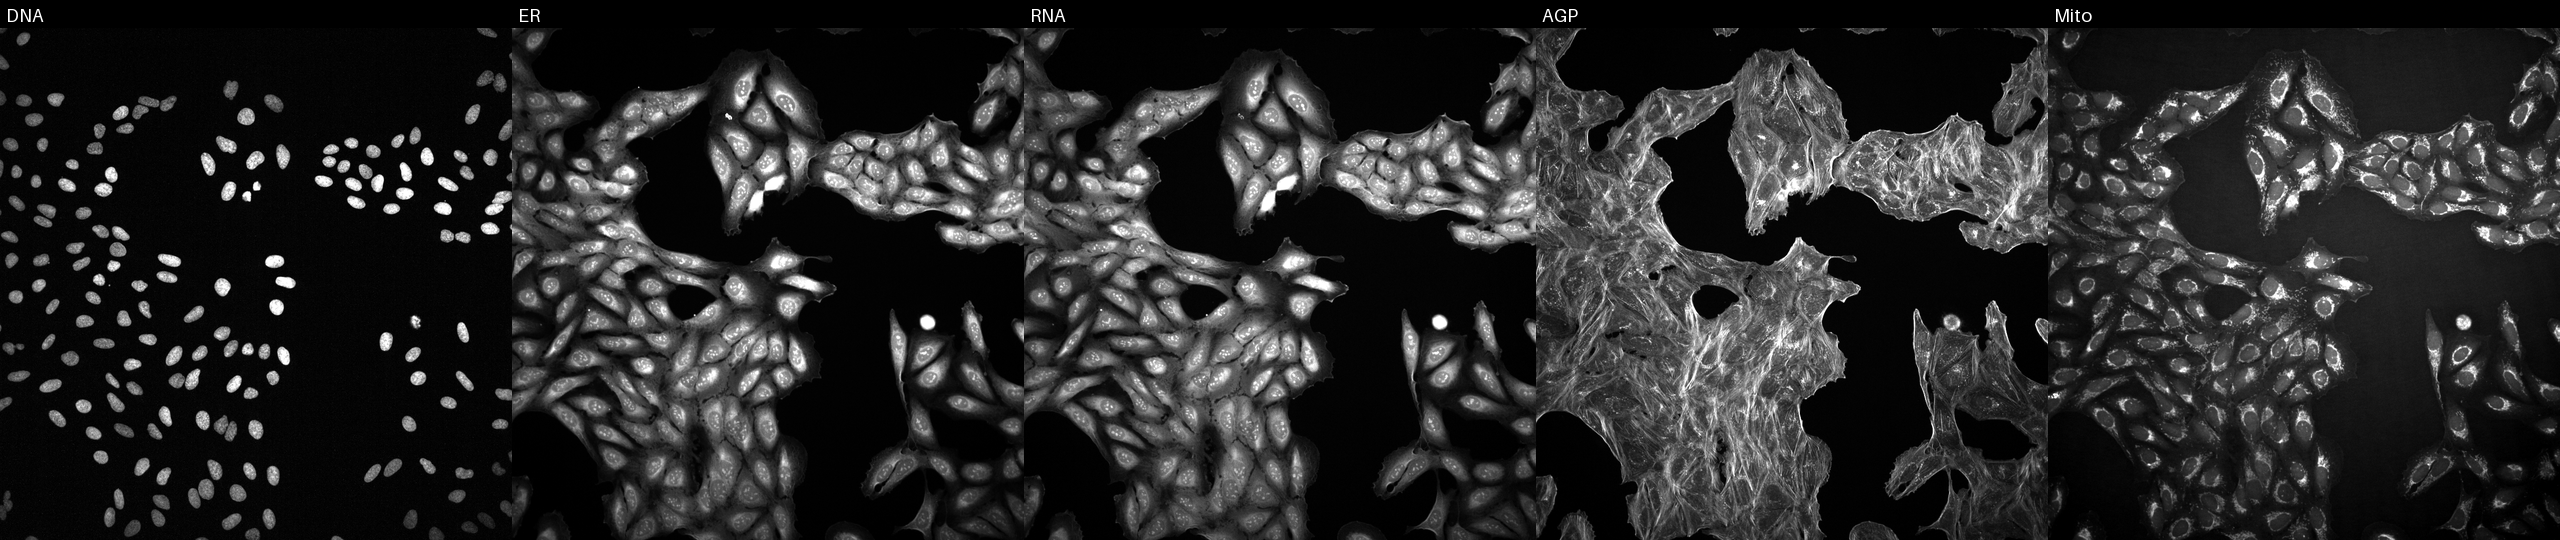
JUMP Cell Painting — COMPOUND plate. U2OS cells exposed to a small-molecule compound (InChIKey AHNGFASMIDSEBA-UHFFFAOYSA-N) (JUMP id JCP2022_001444). The five panels, left to right, show Hoechst 33342, concanavalin A, SYTO 14, phalloidin and WGA, MitoTracker. Source 2, plate 1053601763, well H11.